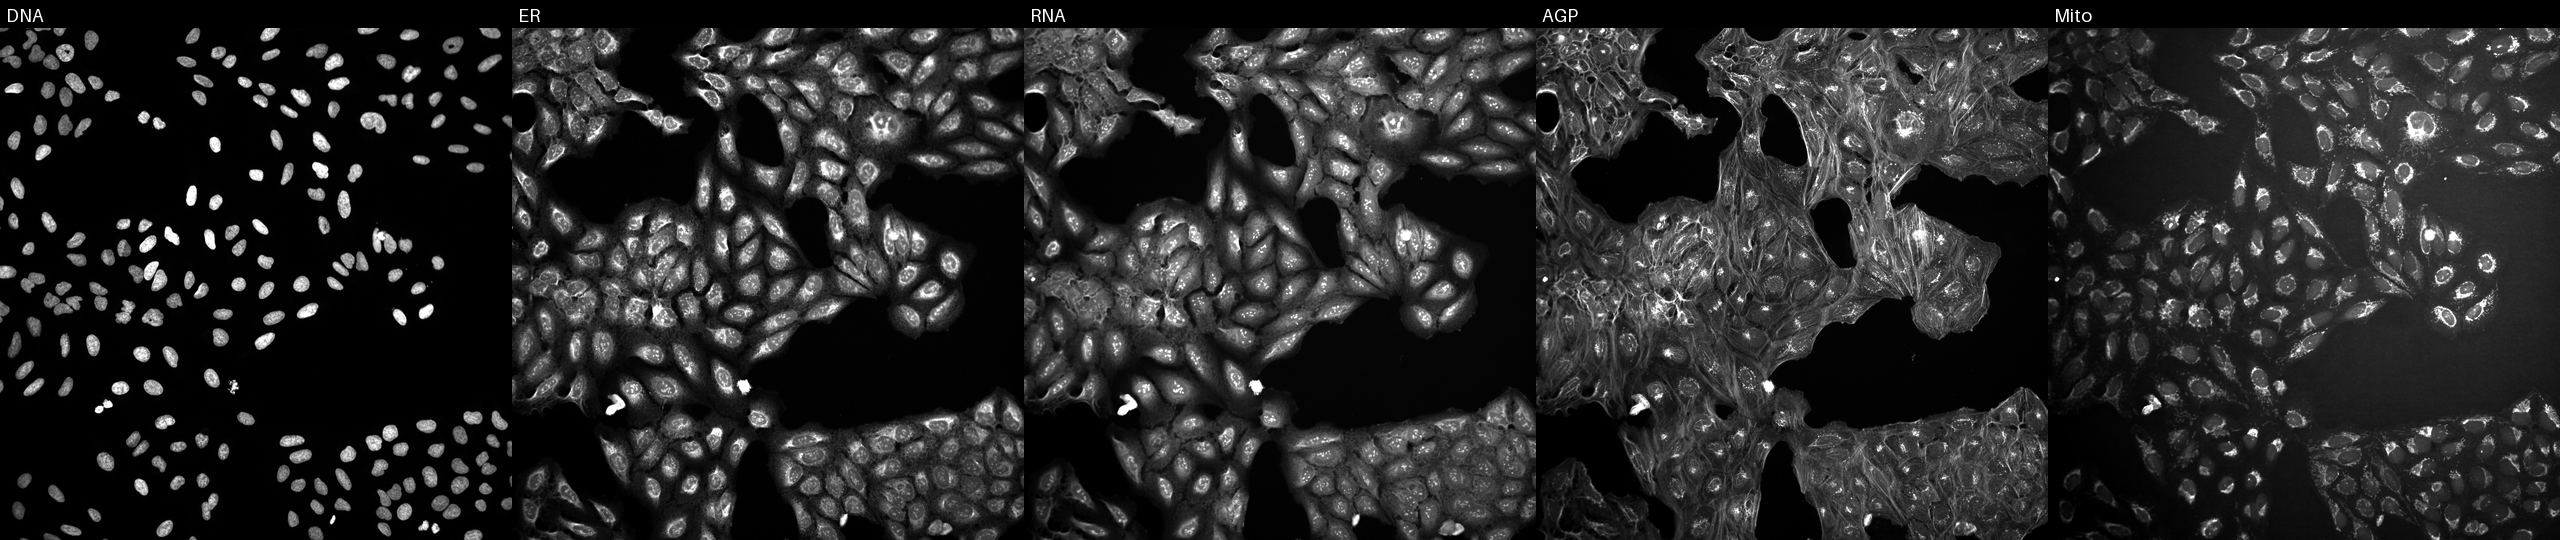
High-content fluorescence microscopy (Cell Painting). Cell line: U2OS. Perturbation: in an empty control well (no perturbation) (JUMP id JCP2022_999999). Panels show, left to right, DNA, ER, RNA, AGP, and Mito. Source 10, plate Dest210531-152324, well F18.